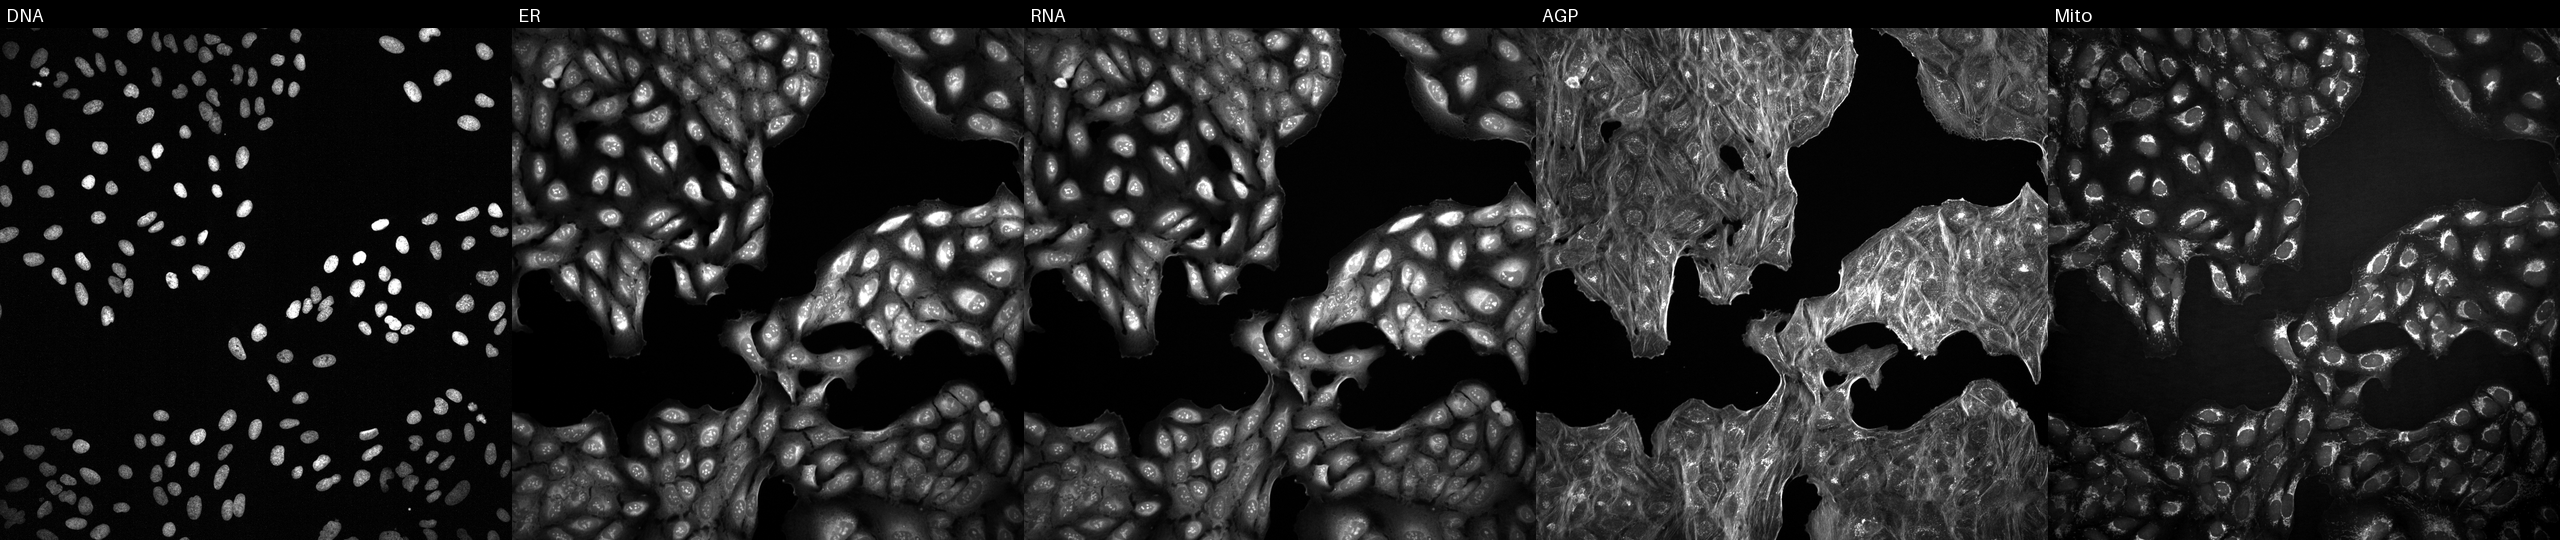
Five-channel Cell Painting image of U2OS cells exposed to a small-molecule compound (InChIKey MEFOUWRMVYJCQC-UHFFFAOYSA-N). Channels (left→right): Hoechst 33342, concanavalin A, SYTO 14, phalloidin and WGA, MitoTracker. Source 2, plate 1053601763, well C19.